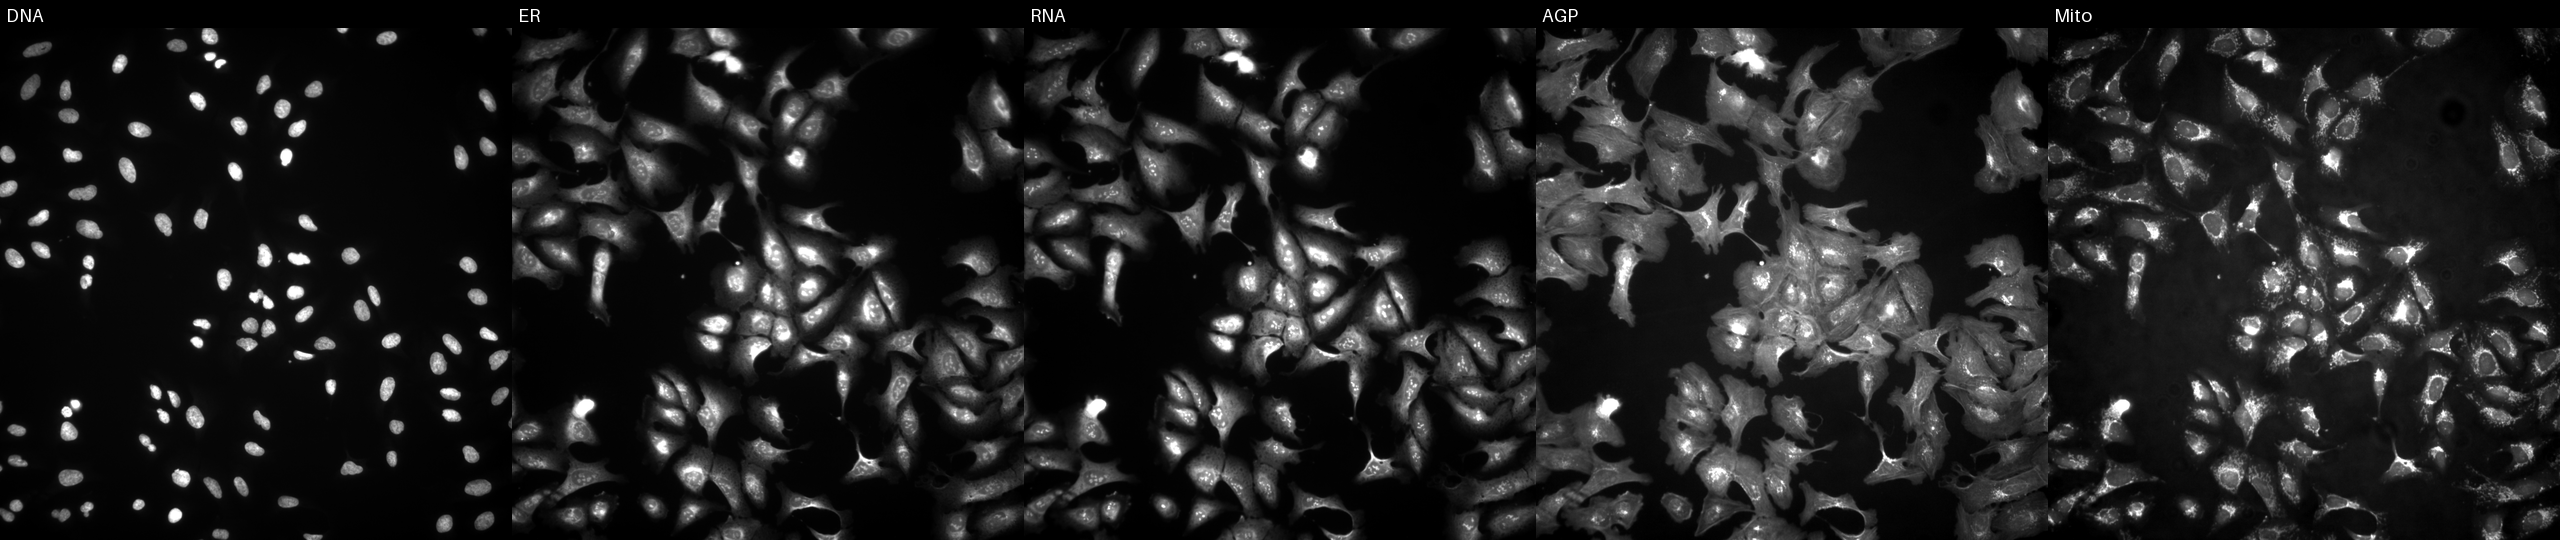
This image strip shows the five Cell Painting channels for a single field of U2OS cells with BCHE overexpressed (ORF) (JUMP id JCP2022_909970). From left to right: DNA (nuclei); ER (endoplasmic reticulum); RNA (nucleoli and cytoplasmic RNA); AGP (actin cytoskeleton, Golgi, and plasma membrane); Mito (mitochondria).